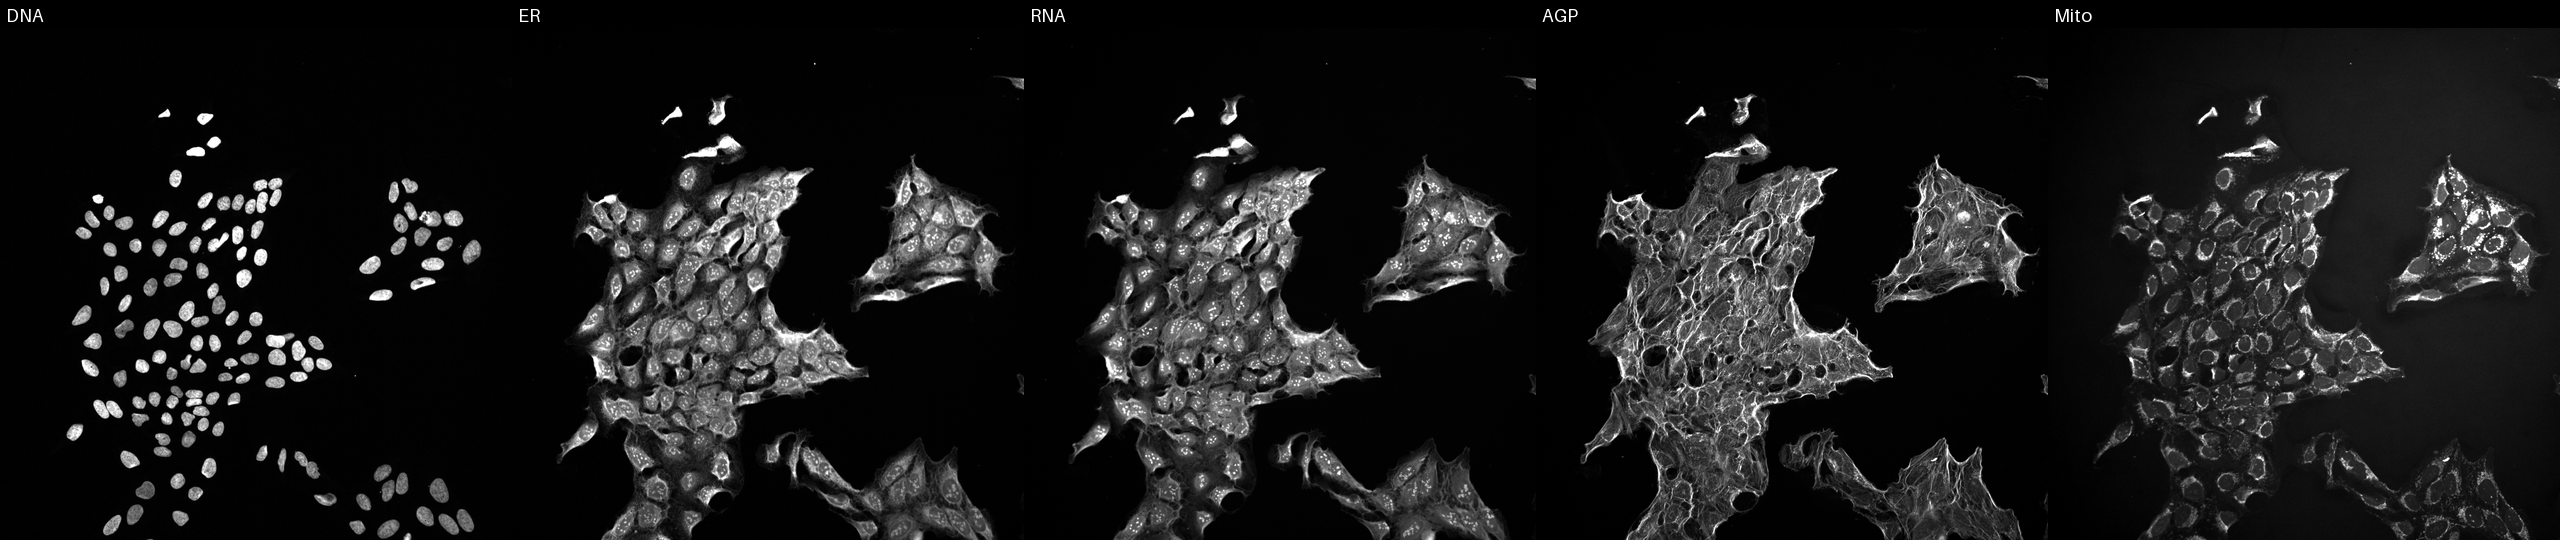
This image strip shows the five Cell Painting channels for a single field of U2OS cells exposed to the positive-control compound LY2109761 (JUMP id JCP2022_035095). Channels (left→right): DNA, ER, RNA, AGP, and Mito.